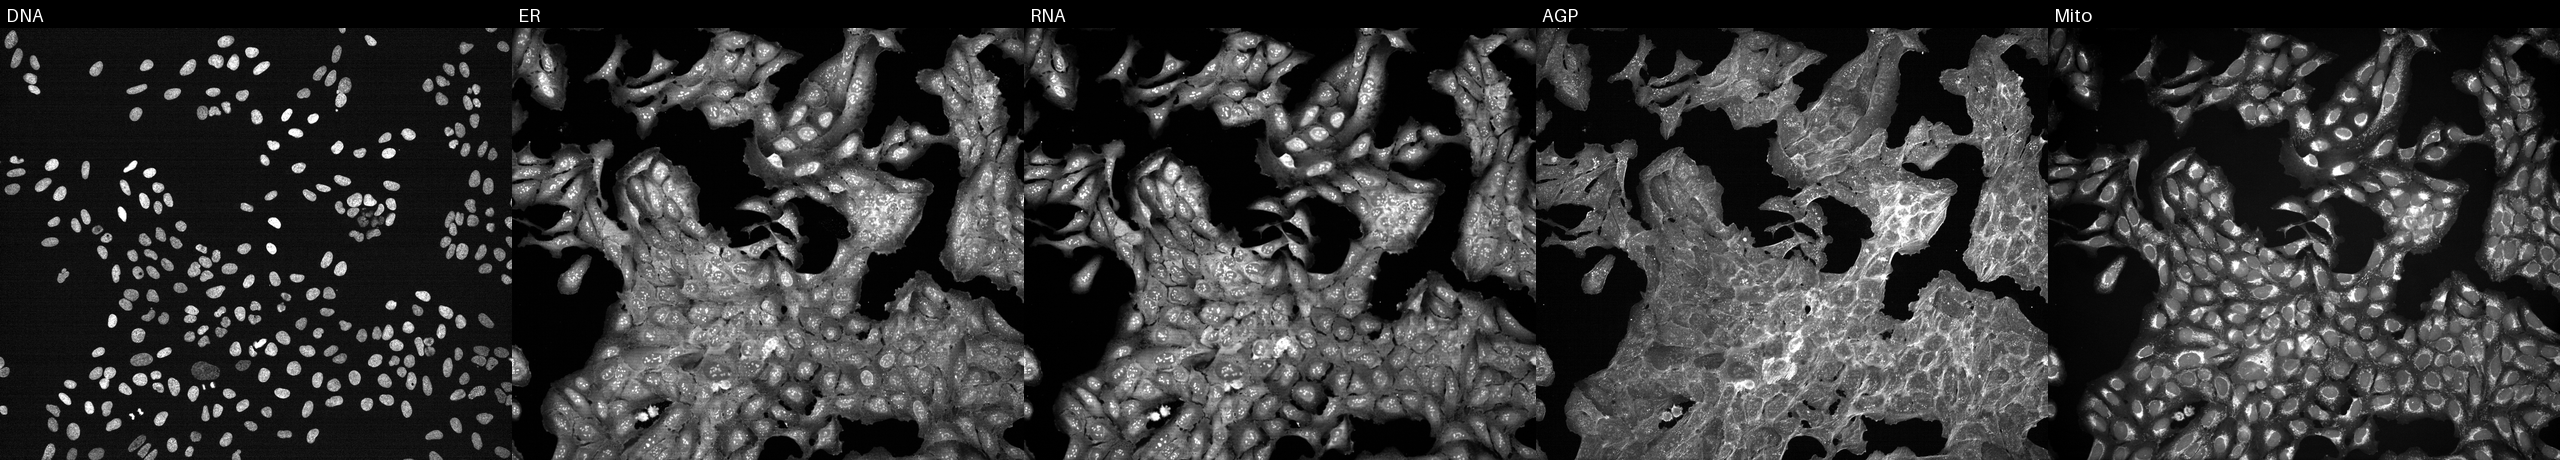
High-content fluorescence microscopy (Cell Painting). Cell line: U2OS. Perturbation: exposed to DMSO alone as a negative control. From left to right: DNA (nuclei); ER (endoplasmic reticulum); RNA (nucleoli and cytoplasmic RNA); AGP (actin cytoskeleton, Golgi, and plasma membrane); Mito (mitochondria).